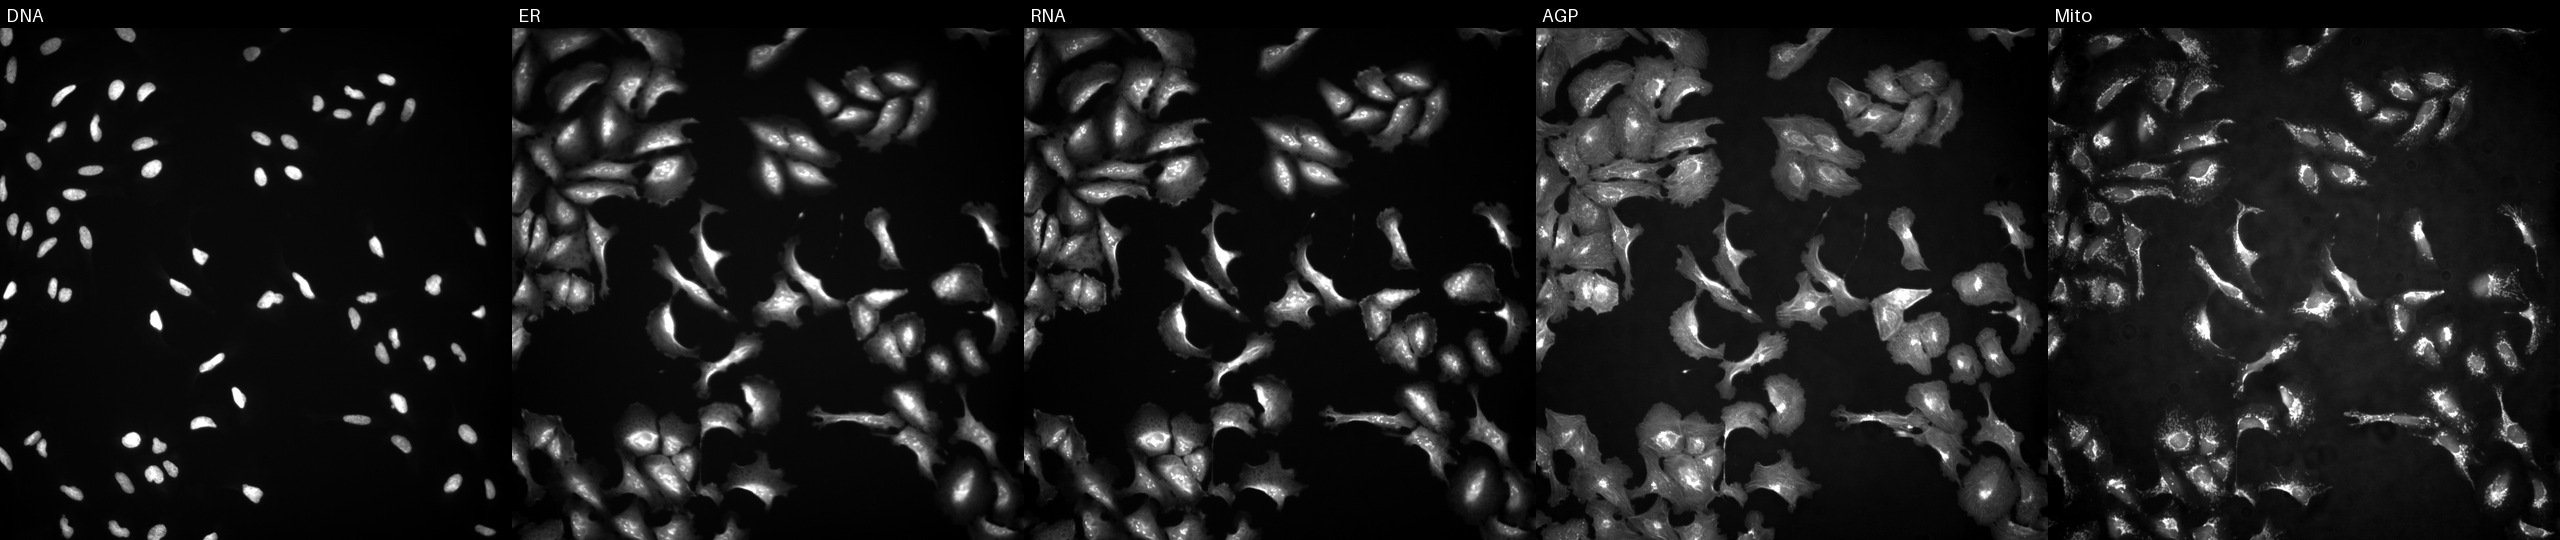
JUMP Cell Painting — ORF plate. U2OS cells transduced with an ORF construct for EBF3 (JUMP id JCP2022_904947). Panels show, left to right, DNA, ER, RNA, AGP, and Mito.